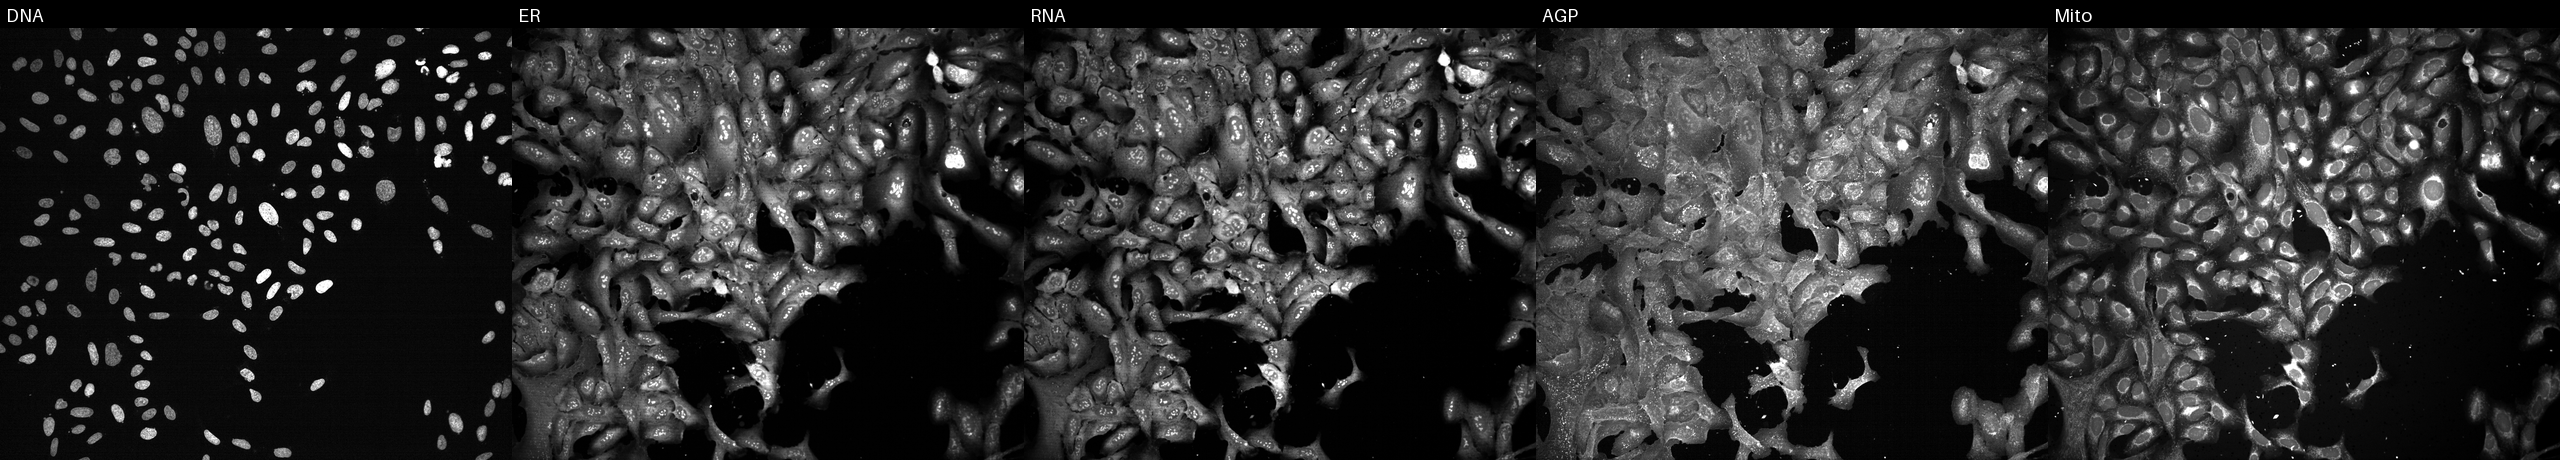
U2OS cells, Cell Painting assay, with DECR1 knocked out by CRISPR (JUMP id JCP2022_801757). Panels show, left to right, DNA (nuclei); ER (endoplasmic reticulum); RNA (nucleoli and cytoplasmic RNA); AGP (actin cytoskeleton, Golgi, and plasma membrane); Mito (mitochondria). Each panel is percentile-stretched 16-bit fluorescence.